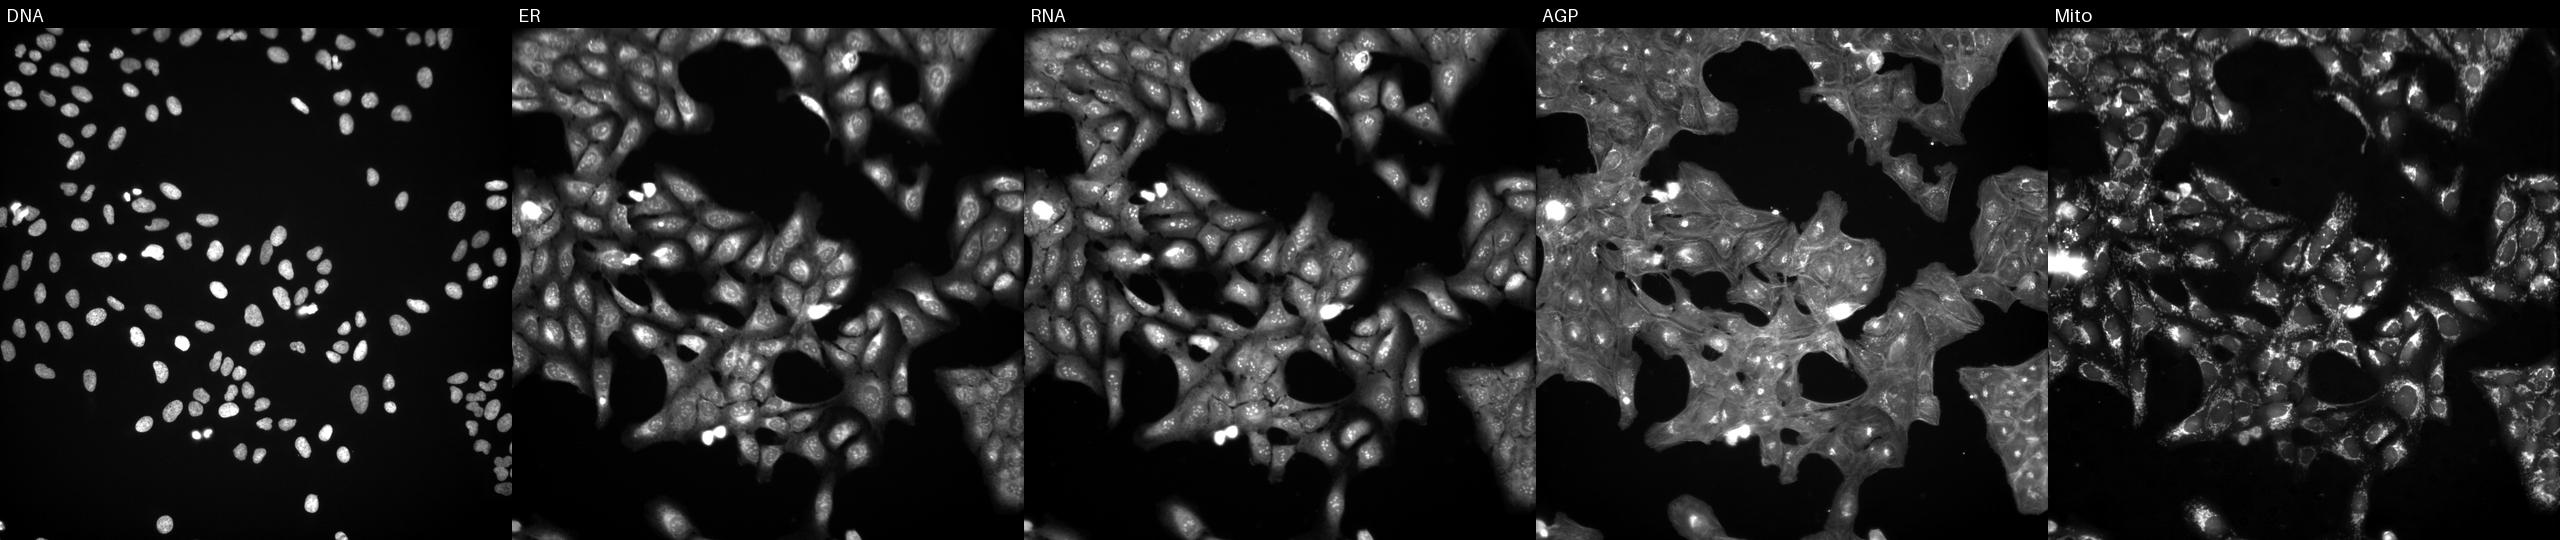
The five panels, left to right, show DNA, ER, RNA, AGP, and Mito. U2OS osteosarcoma cells untreated (empty-well control). Cell Painting assay, JUMP-CP dataset. Source 3, plate BR5867b3, well A09.